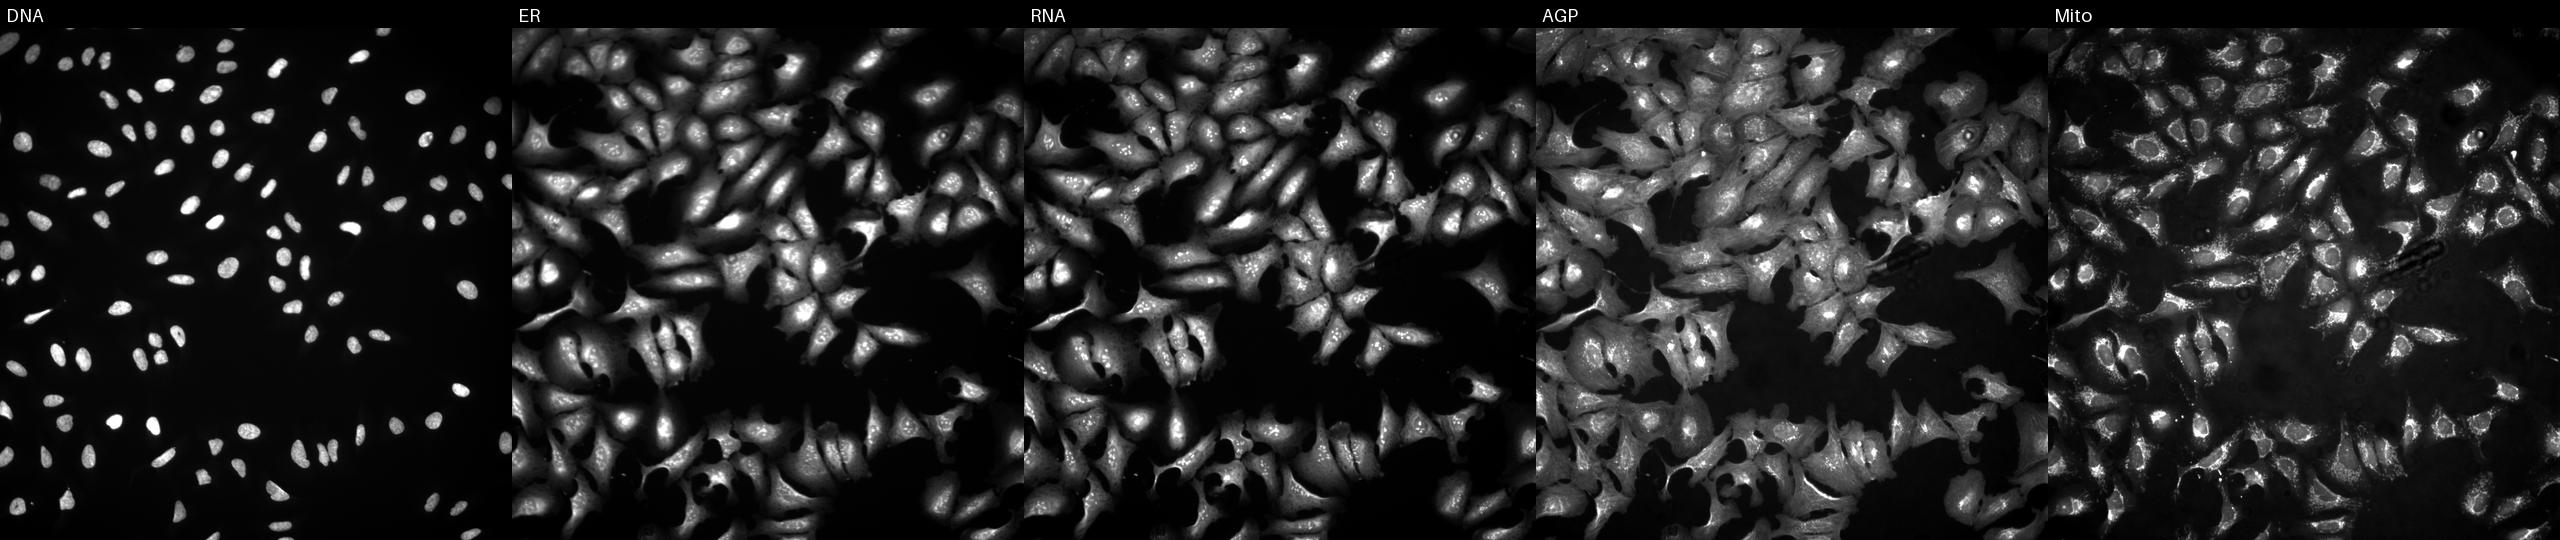
This image strip shows the five Cell Painting channels for a single field of U2OS cells overexpressing RBAKDN via ORF transduction (JUMP id JCP2022_909902). From left to right: DNA (nuclei); ER (endoplasmic reticulum); RNA (nucleoli and cytoplasmic RNA); AGP (actin cytoskeleton, Golgi, and plasma membrane); Mito (mitochondria). Source 4, plate BR00124787, well C05.